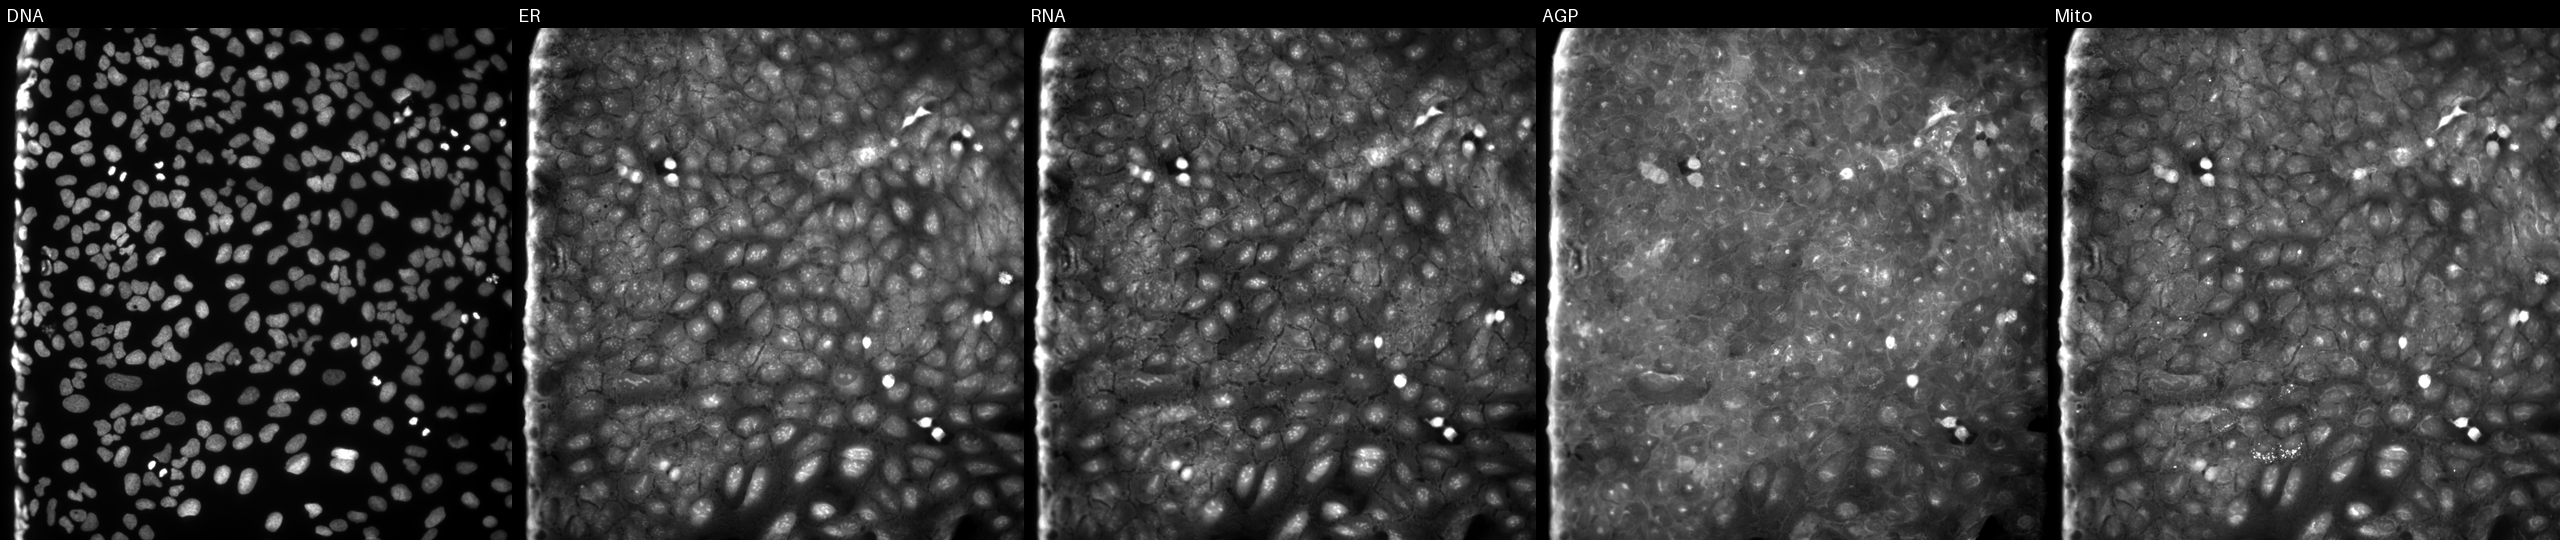
This image strip shows the five Cell Painting channels for a single field of U2OS cells exposed to DMSO alone as a negative control. From left to right: Hoechst 33342, concanavalin A, SYTO 14, phalloidin and WGA, MitoTracker.